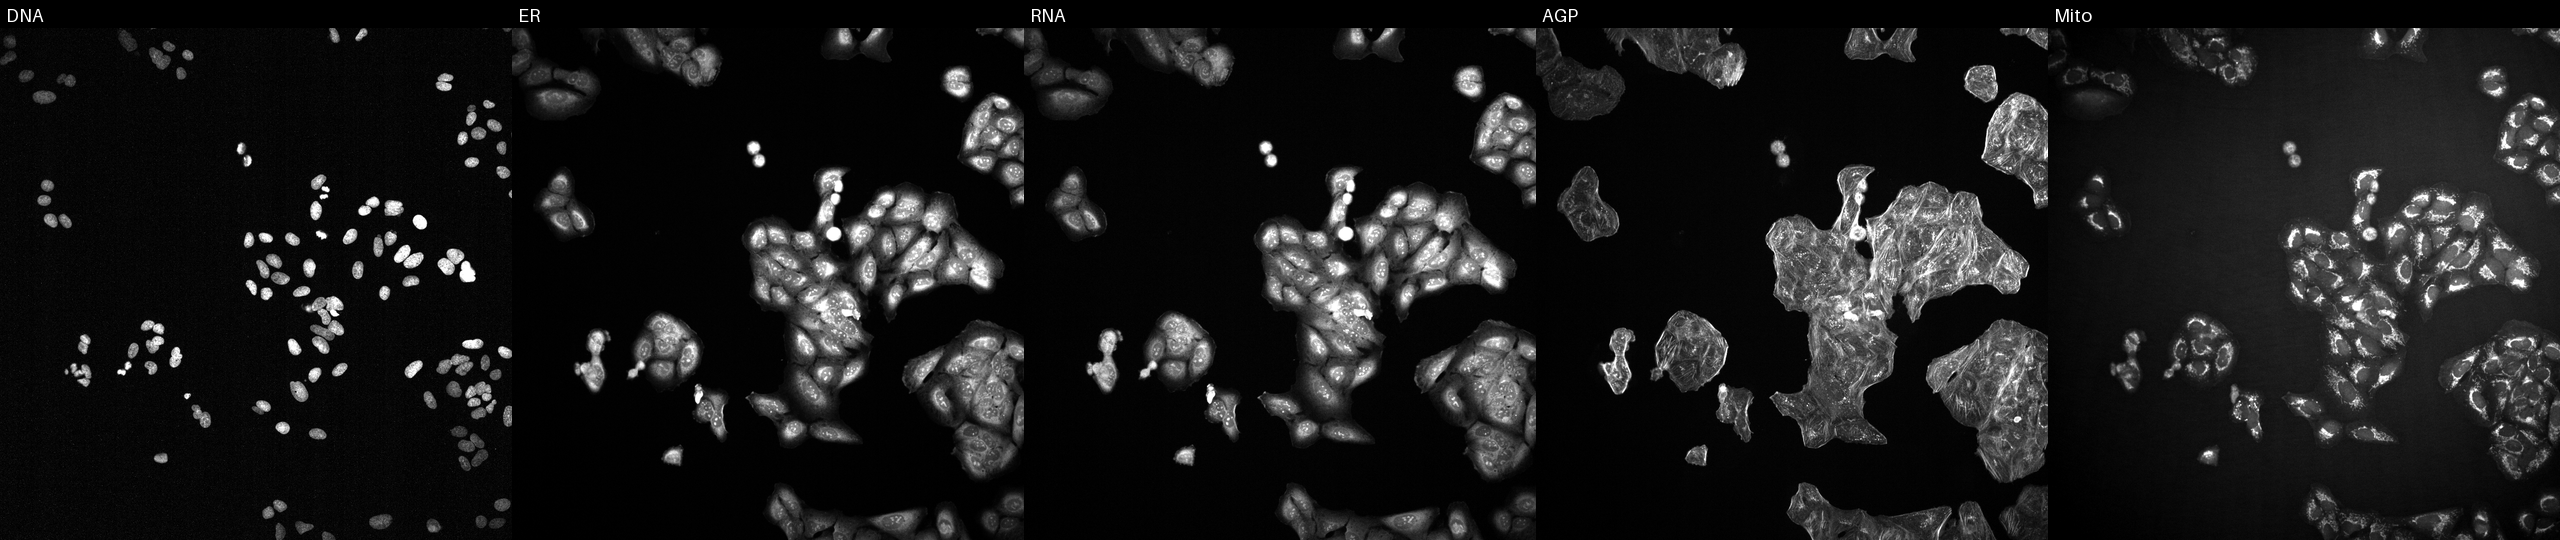
High-content fluorescence microscopy (Cell Painting). Cell line: U2OS. Perturbation: perturbed with a small-molecule compound (InChIKey MAKMQGKJURAJEN-UHFFFAOYSA-N). From left to right: DNA (nuclei); ER (endoplasmic reticulum); RNA (nucleoli and cytoplasmic RNA); AGP (actin cytoskeleton, Golgi, and plasma membrane); Mito (mitochondria).